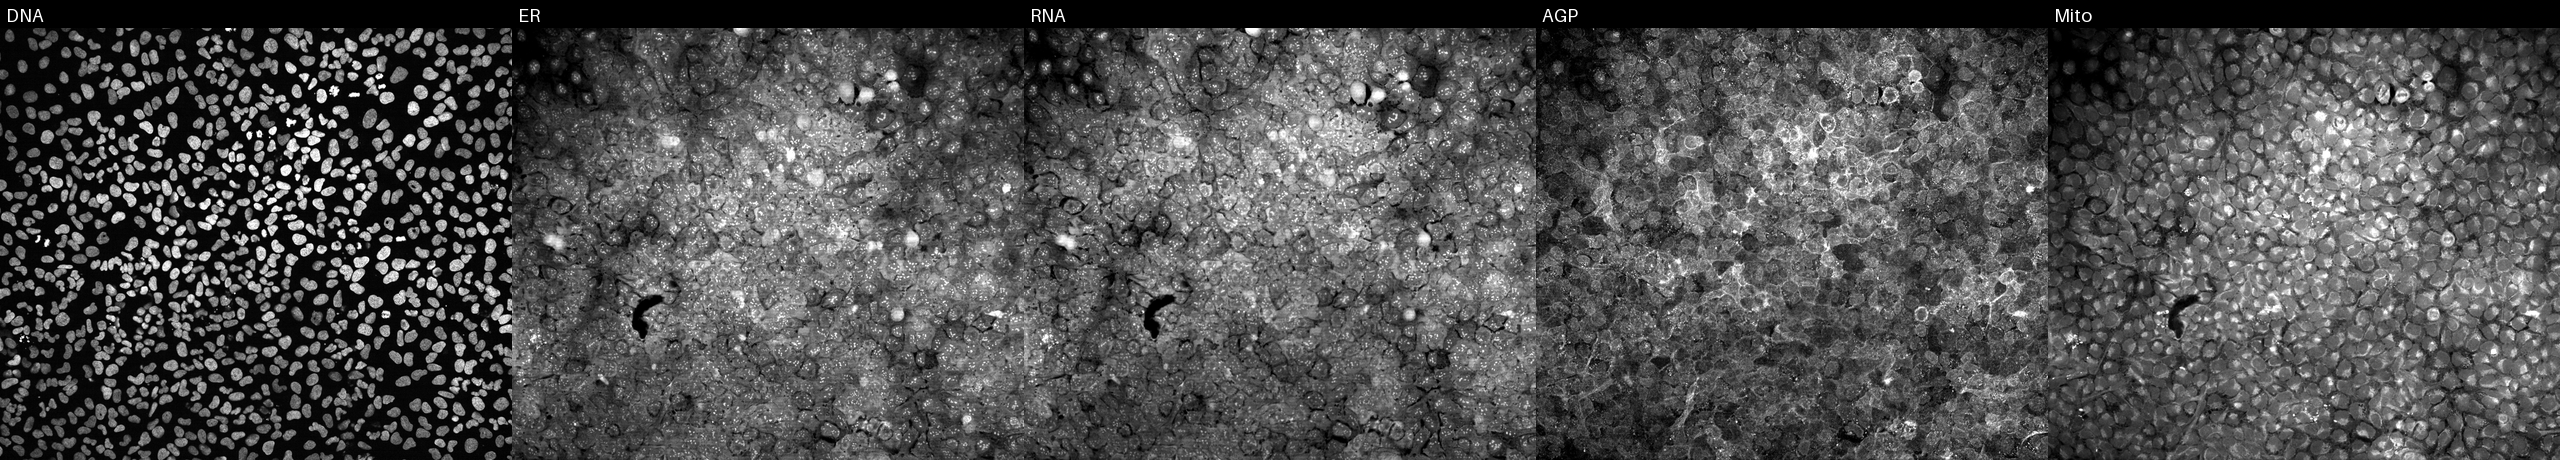
U2OS cells, Cell Painting assay, with GABARAPL2 knocked out by CRISPR (JUMP id JCP2022_802546). Channels (left→right): DNA (nuclei); ER (endoplasmic reticulum); RNA (nucleoli and cytoplasmic RNA); AGP (actin cytoskeleton, Golgi, and plasma membrane); Mito (mitochondria). Each panel is percentile-stretched 16-bit fluorescence.